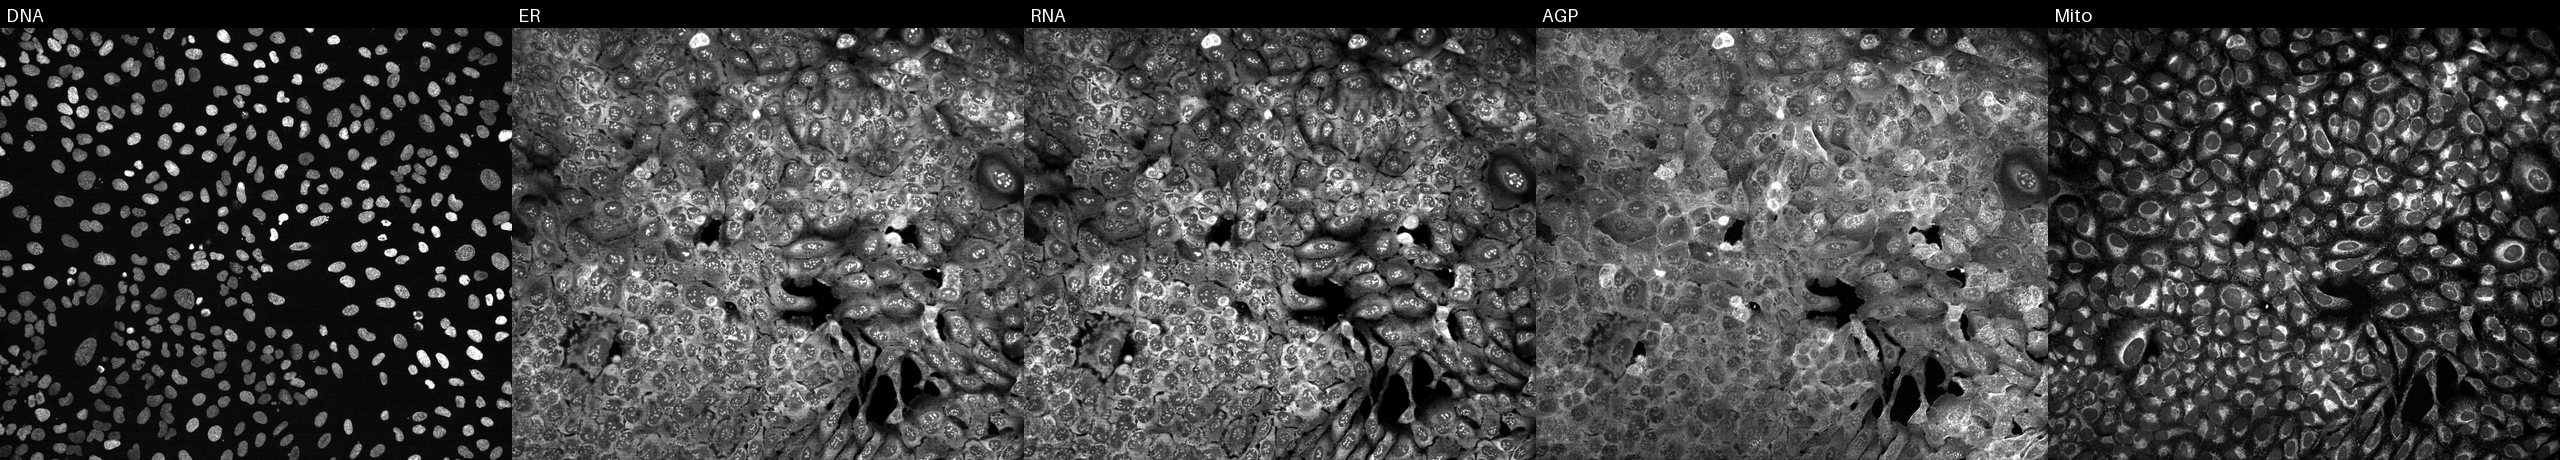
Five-channel Cell Painting image of U2OS cells with MOCOS knocked out by CRISPR (JUMP id JCP2022_804235). The five panels, left to right, show Hoechst 33342, concanavalin A, SYTO 14, phalloidin and WGA, MitoTracker. Source 13, plate CP-CC9-R3-02, well O04.